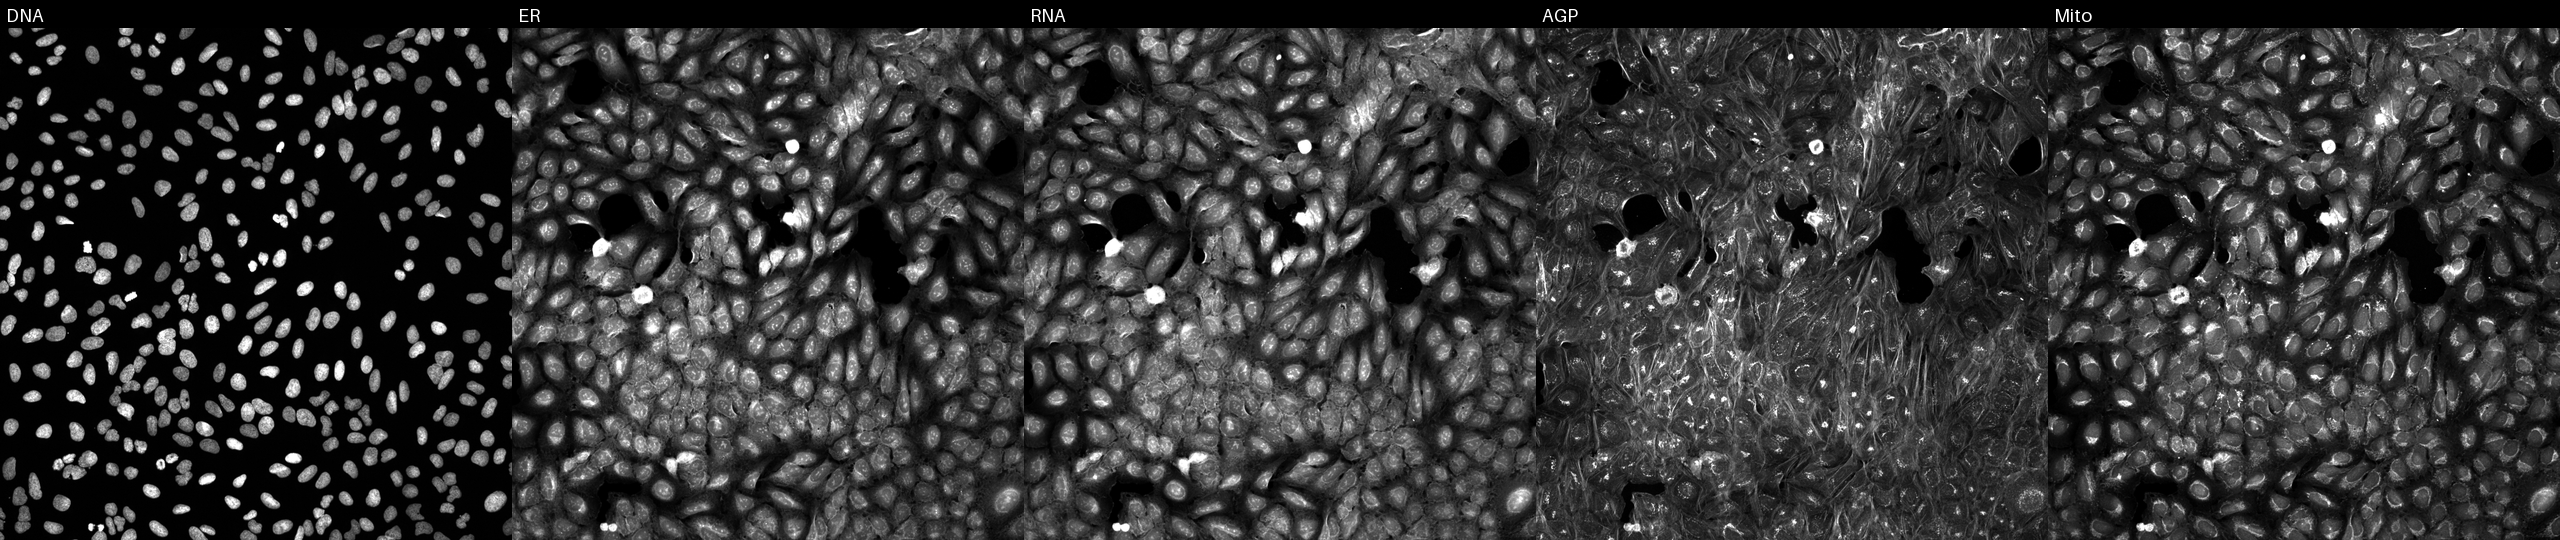
This image strip shows the five Cell Painting channels for a single field of U2OS cells treated with a small-molecule compound (InChIKey ITEQHQXFVYYVGG-UHFFFAOYSA-N) (JUMP id JCP2022_037252). The five panels, left to right, show DNA (nuclei); ER (endoplasmic reticulum); RNA (nucleoli and cytoplasmic RNA); AGP (actin cytoskeleton, Golgi, and plasma membrane); Mito (mitochondria).